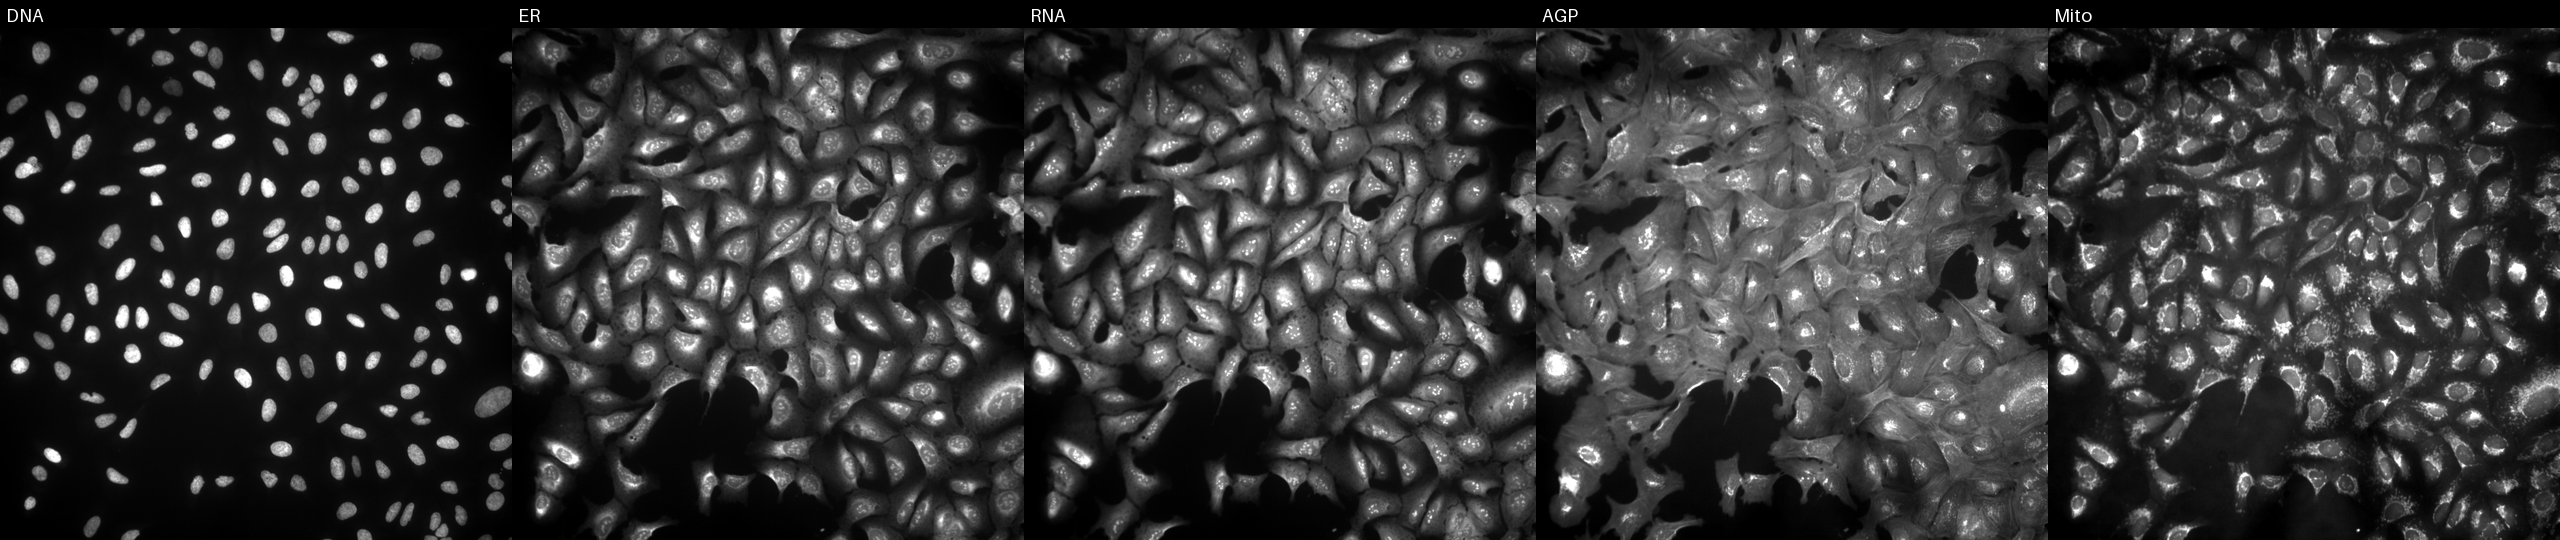
This image strip shows the five Cell Painting channels for a single field of U2OS cells with CSRNP1 overexpressed (ORF). Channels (left→right): Hoechst 33342, concanavalin A, SYTO 14, phalloidin and WGA, MitoTracker.